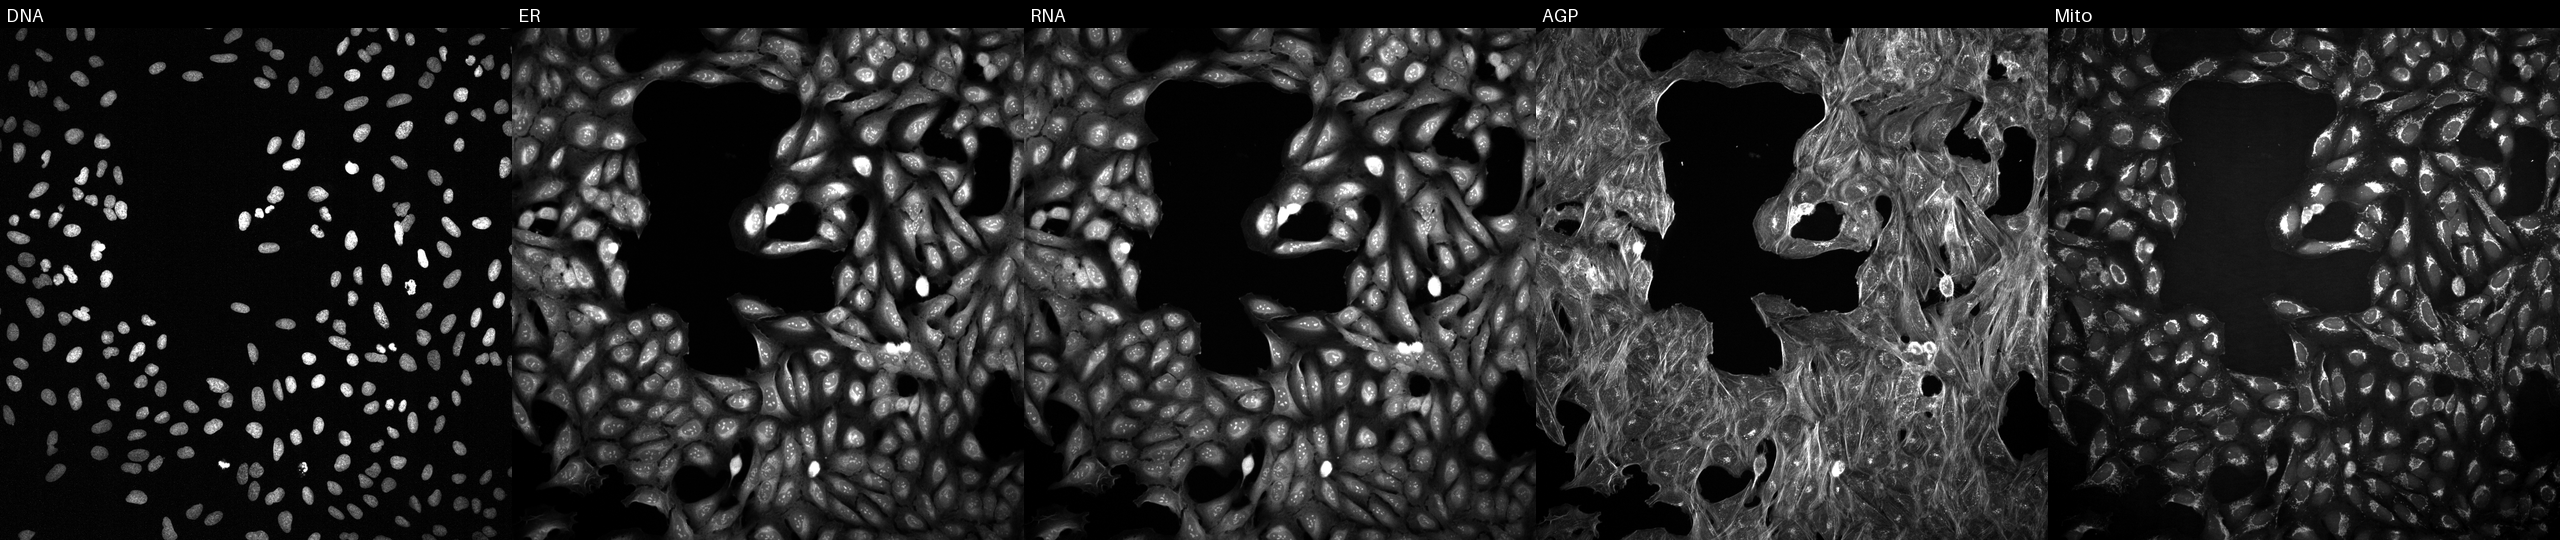
High-content fluorescence microscopy (Cell Painting). Cell line: U2OS. Perturbation: perturbed with a small-molecule compound (InChIKey NDNKNUMSTIMSHQ-UHFFFAOYSA-N) [SMILES: CC(C)C1C(=O)N(S(C)(=O)=O)C2CCN(C(=O)C=CCN3CCCCC3)C12] (JUMP id JCP2022_058288). Panels show, left to right, Hoechst 33342, concanavalin A, SYTO 14, phalloidin and WGA, MitoTracker.